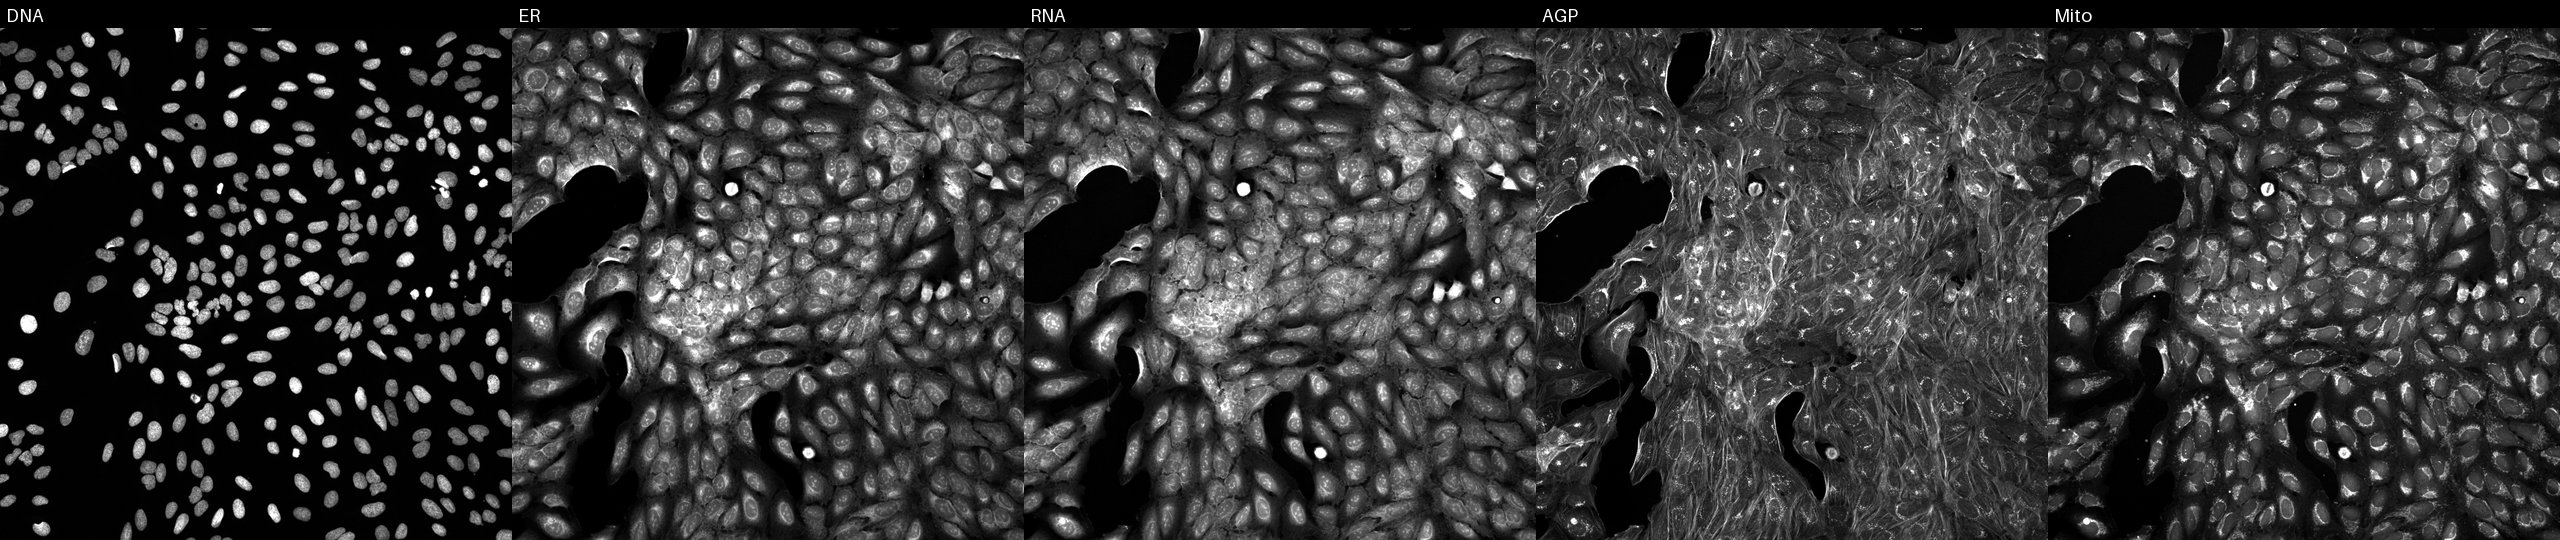
JUMP Cell Painting — TARGET2 plate. U2OS cells perturbed with a small-molecule compound (InChIKey GYYRMJMXXLJZAB-UHFFFAOYSA-N) [SMILES: CC(C)Oc1ccc(Cc2ccc(NC3=NCCN3)cc2)cc1]. The five panels, left to right, show DNA (nuclei); ER (endoplasmic reticulum); RNA (nucleoli and cytoplasmic RNA); AGP (actin cytoskeleton, Golgi, and plasma membrane); Mito (mitochondria).